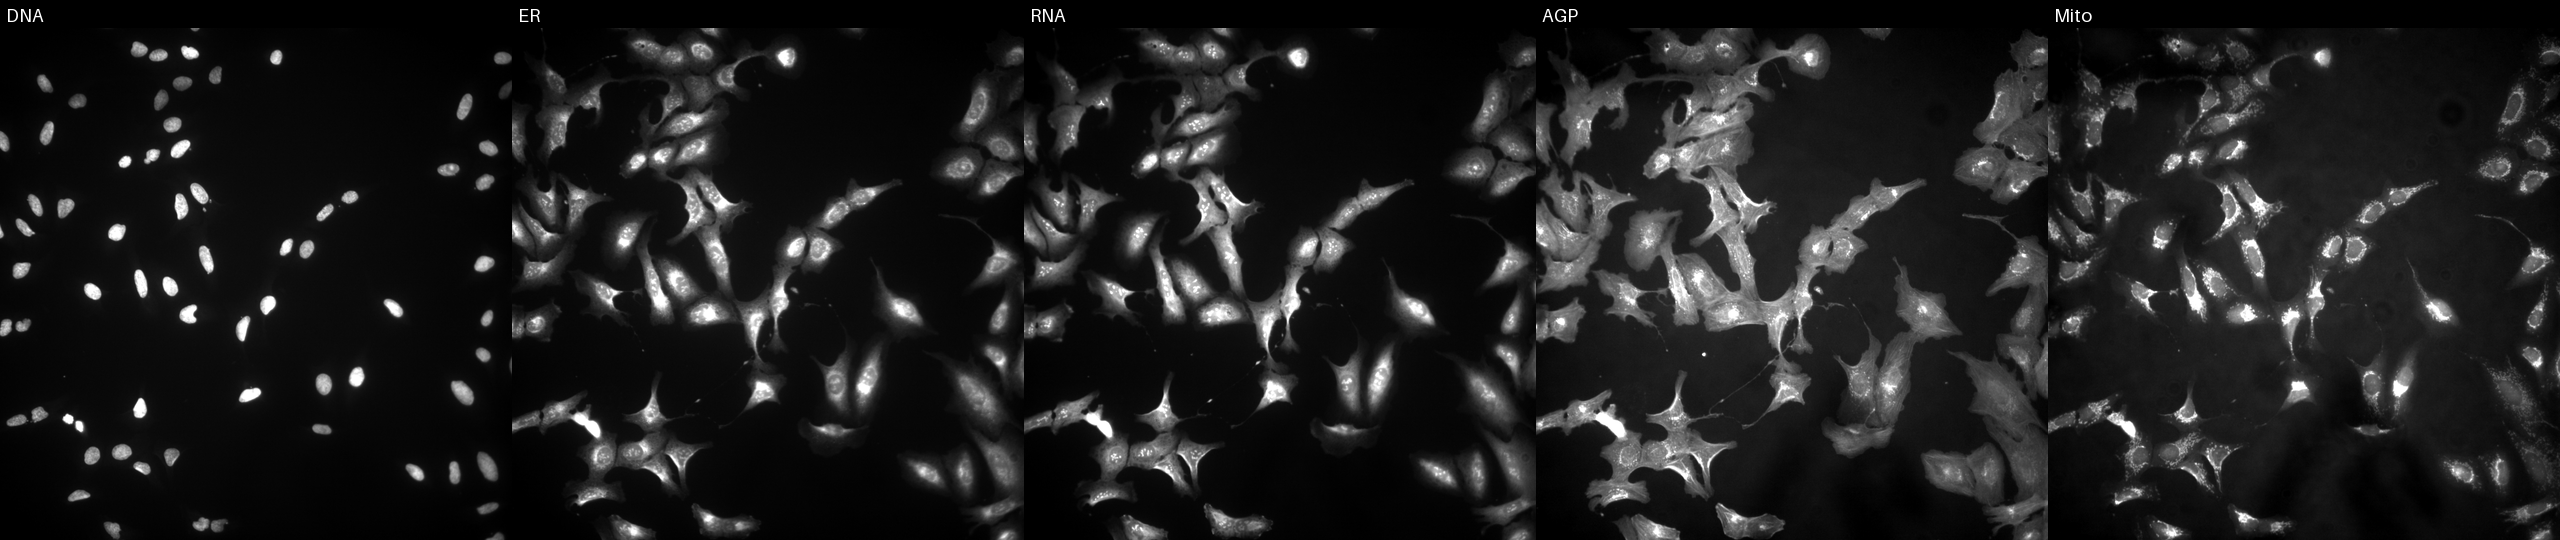
JUMP Cell Painting — ORF plate. U2OS cells in an empty control well (no perturbation). From left to right: DNA, ER, RNA, AGP, and Mito.